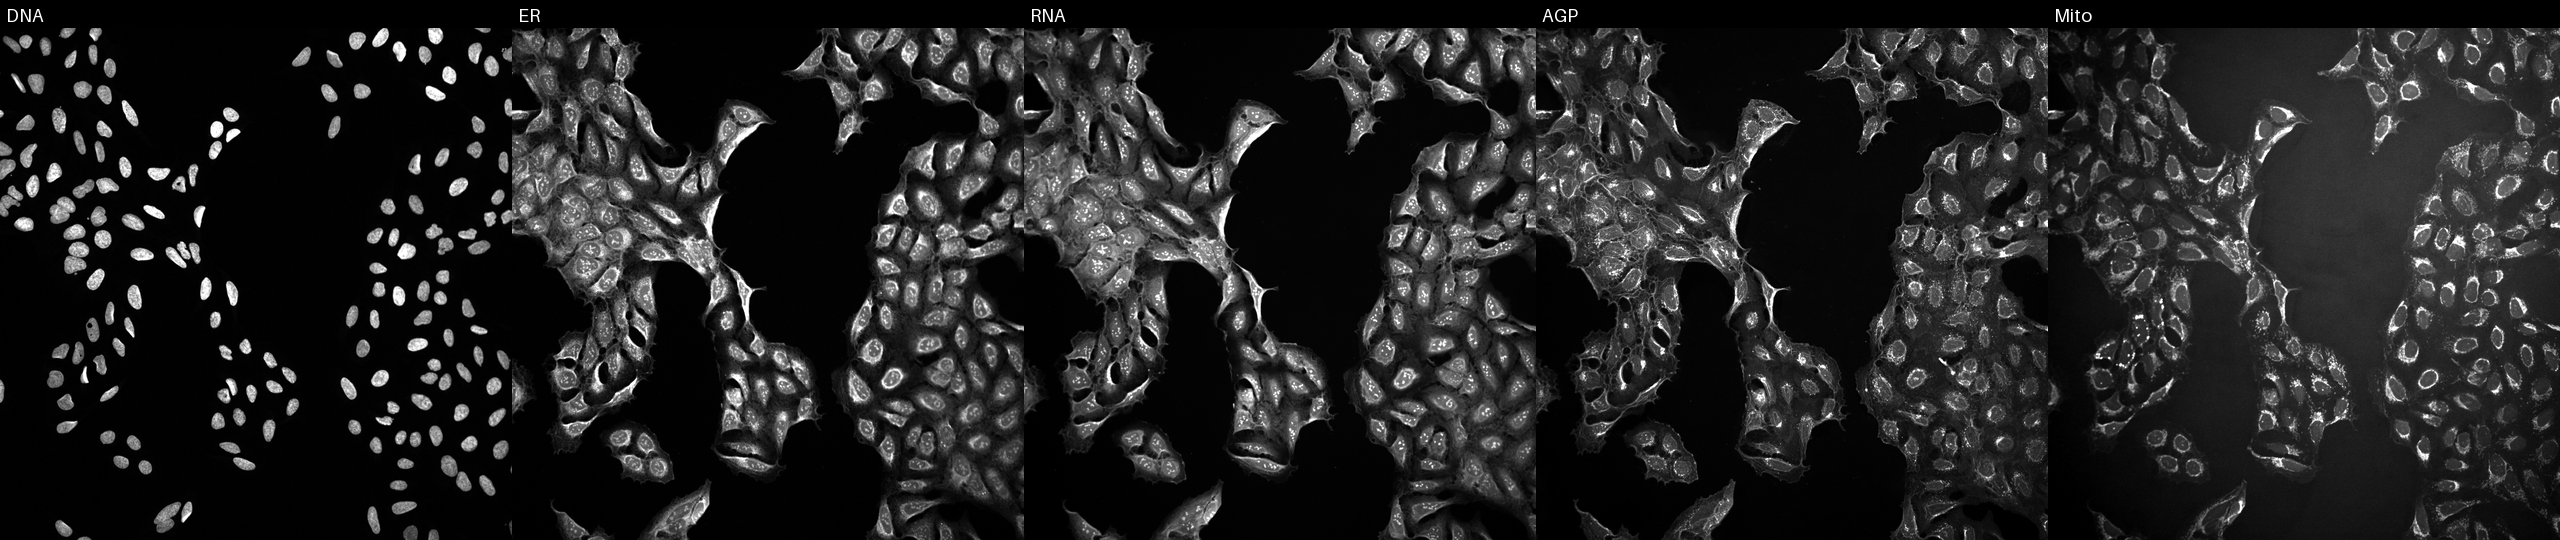
High-content fluorescence microscopy (Cell Painting). Cell line: U2OS. Perturbation: exposed to DMSO alone as a negative control (JUMP id JCP2022_033924). The five panels, left to right, show DNA, ER, RNA, AGP, and Mito. Source 10, plate Dest210803-153958, well M10.